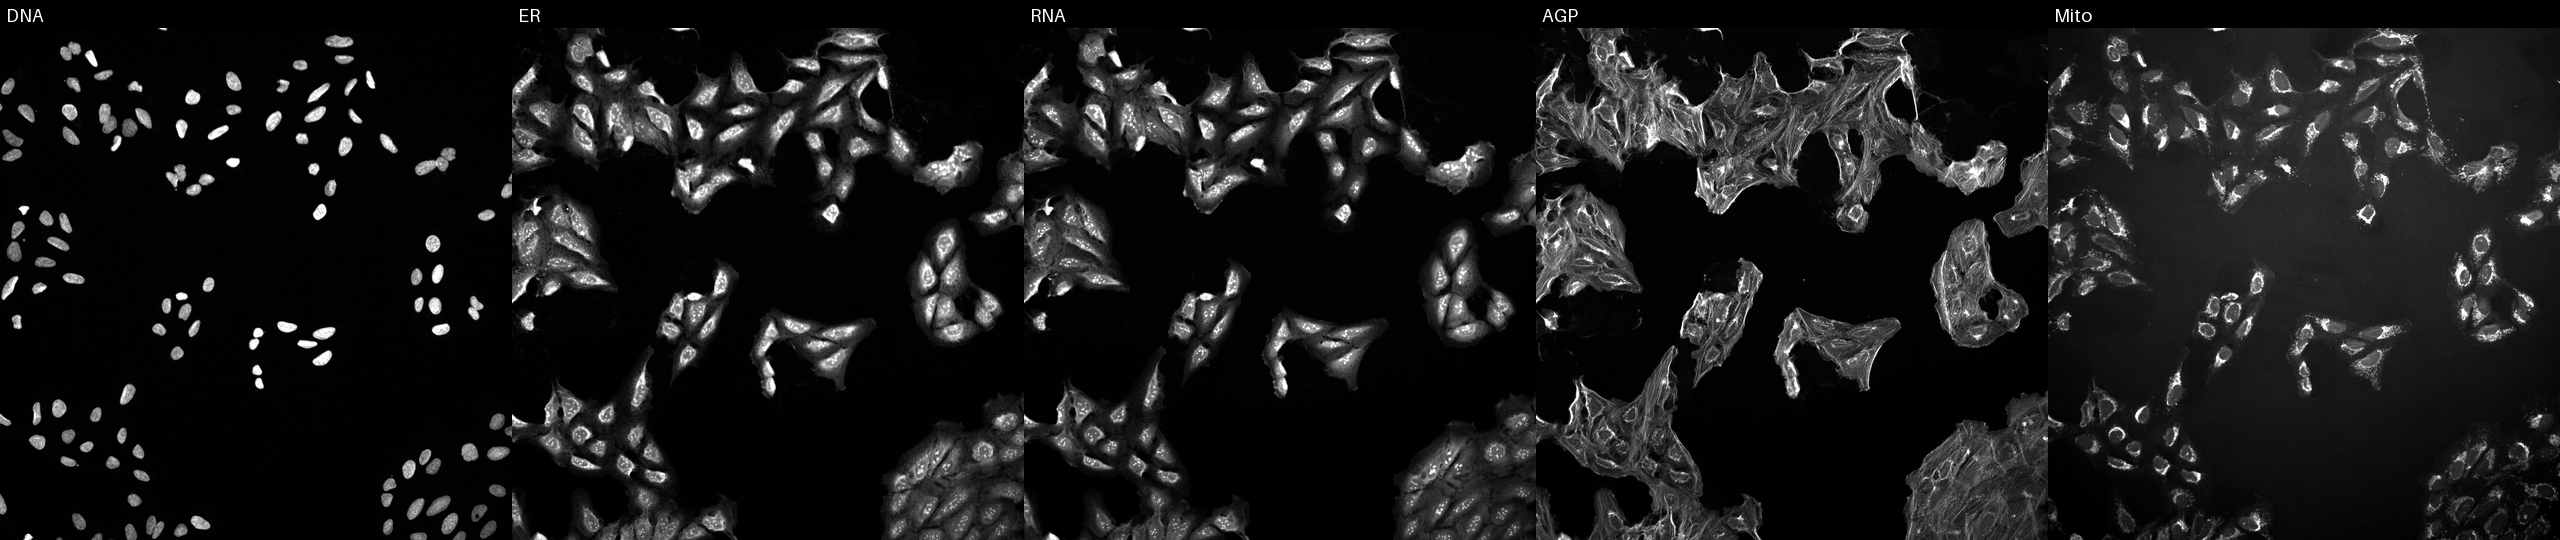
From left to right: Hoechst 33342, concanavalin A, SYTO 14, phalloidin and WGA, MitoTracker. U2OS osteosarcoma cells treated with DMSO vehicle only (negative control). Cell Painting assay, JUMP-CP dataset. Source 10, plate Dest210726-160150, well F05.